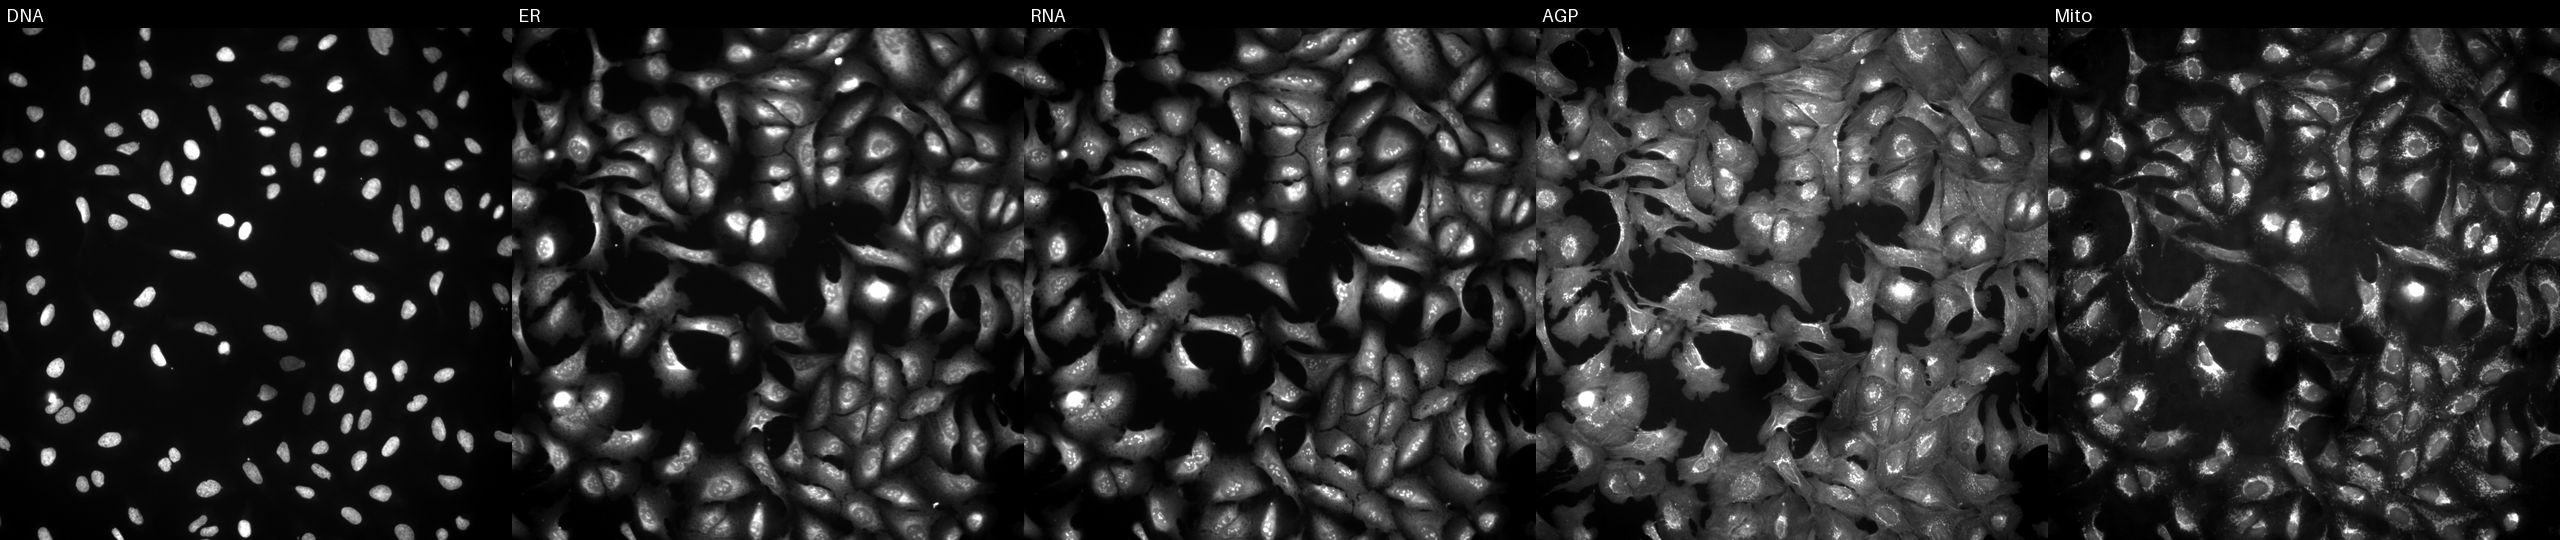
High-content fluorescence microscopy (Cell Painting). Cell line: U2OS. Perturbation: overexpressing LVRN via ORF transduction (JUMP id JCP2022_915084). From left to right: Hoechst 33342, concanavalin A, SYTO 14, phalloidin and WGA, MitoTracker. Source 4, plate BR00124790, well C11.